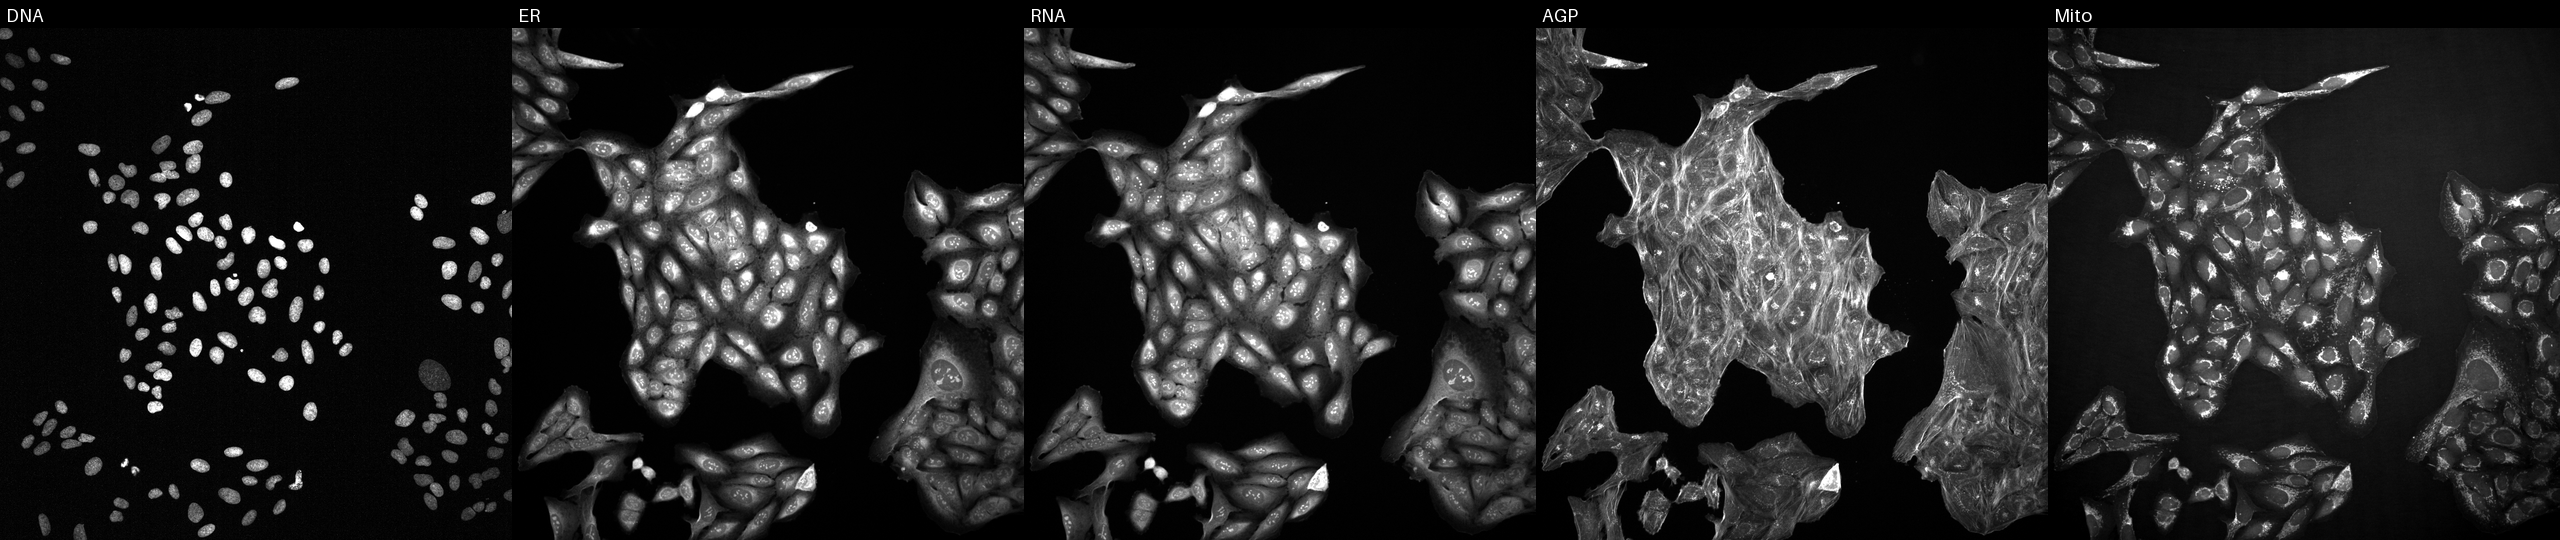
This image strip shows the five Cell Painting channels for a single field of U2OS cells exposed to a small-molecule compound (InChIKey CXUCKELNYMZTRT-UHFFFAOYSA-N) [SMILES: CCn1c(=O)[nH]c2ccccc21]. Channels (left→right): DNA, ER, RNA, AGP, and Mito.